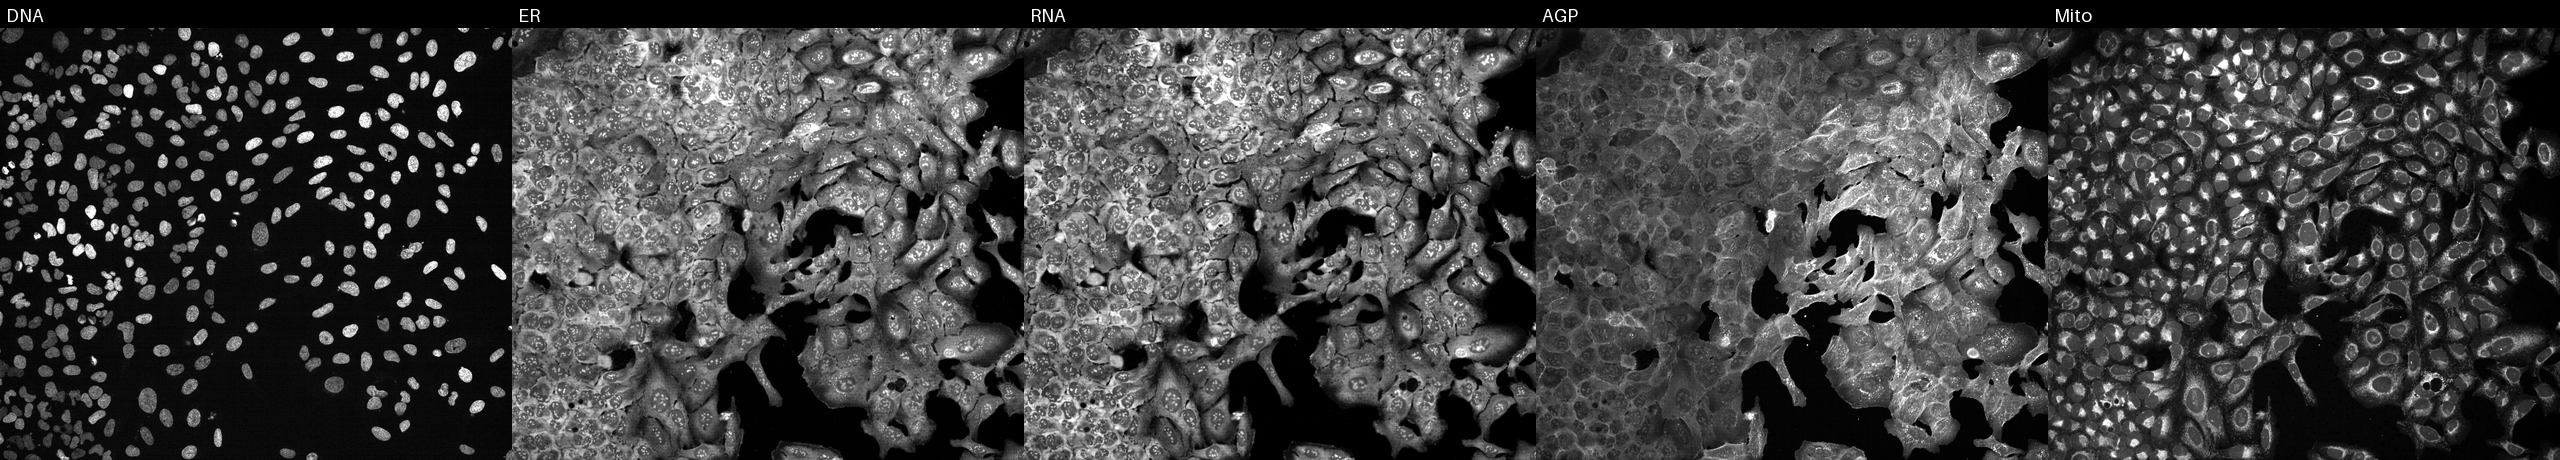
This image strip shows the five Cell Painting channels for a single field of U2OS cells with PPME1 knocked out by CRISPR (JUMP id JCP2022_805434). From left to right: DNA (nuclei); ER (endoplasmic reticulum); RNA (nucleoli and cytoplasmic RNA); AGP (actin cytoskeleton, Golgi, and plasma membrane); Mito (mitochondria).